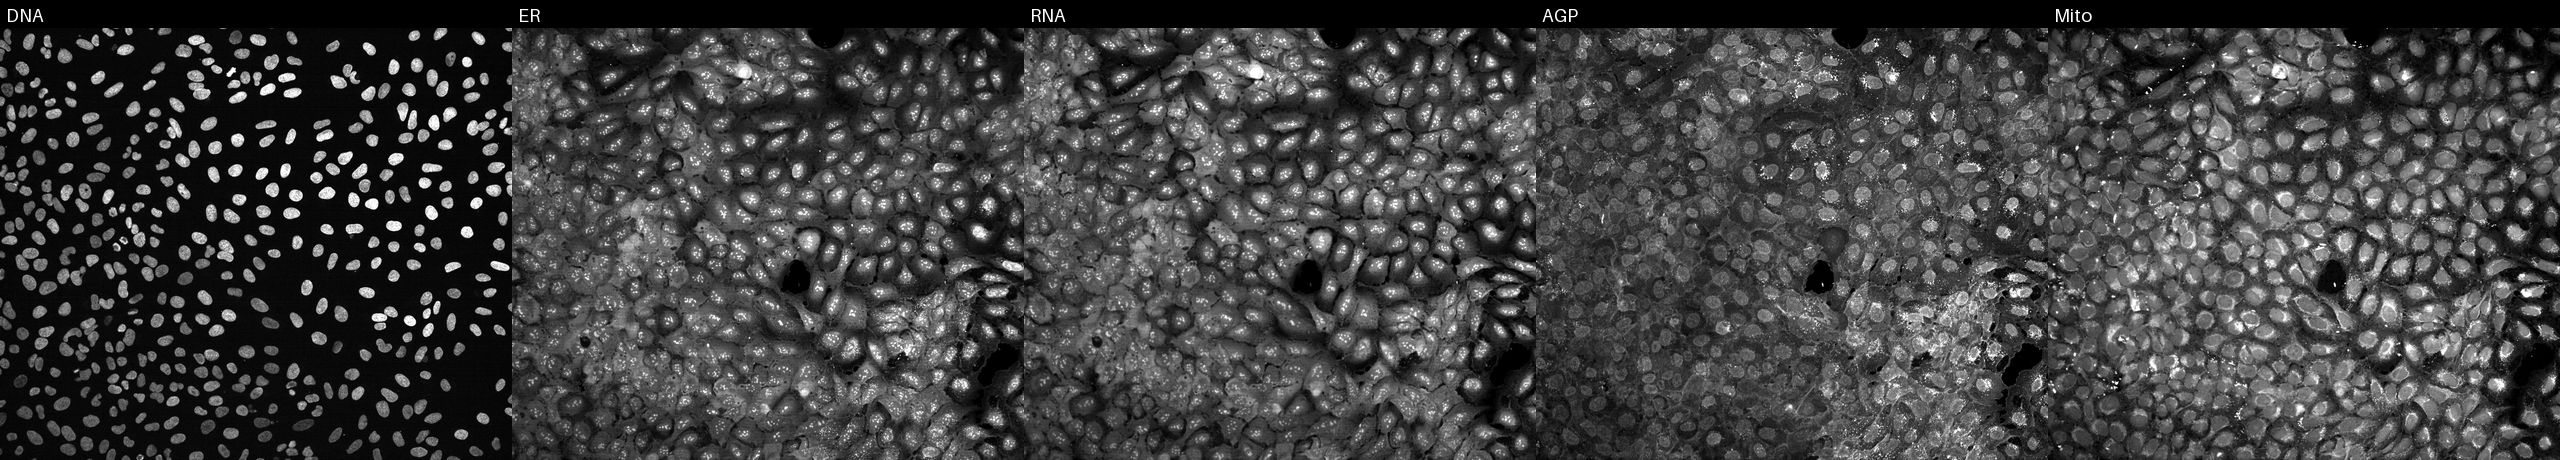
JUMP Cell Painting — CRISPR plate. U2OS cells treated with aloxistatin (positive-control compound). From left to right: DNA (nuclei); ER (endoplasmic reticulum); RNA (nucleoli and cytoplasmic RNA); AGP (actin cytoskeleton, Golgi, and plasma membrane); Mito (mitochondria).